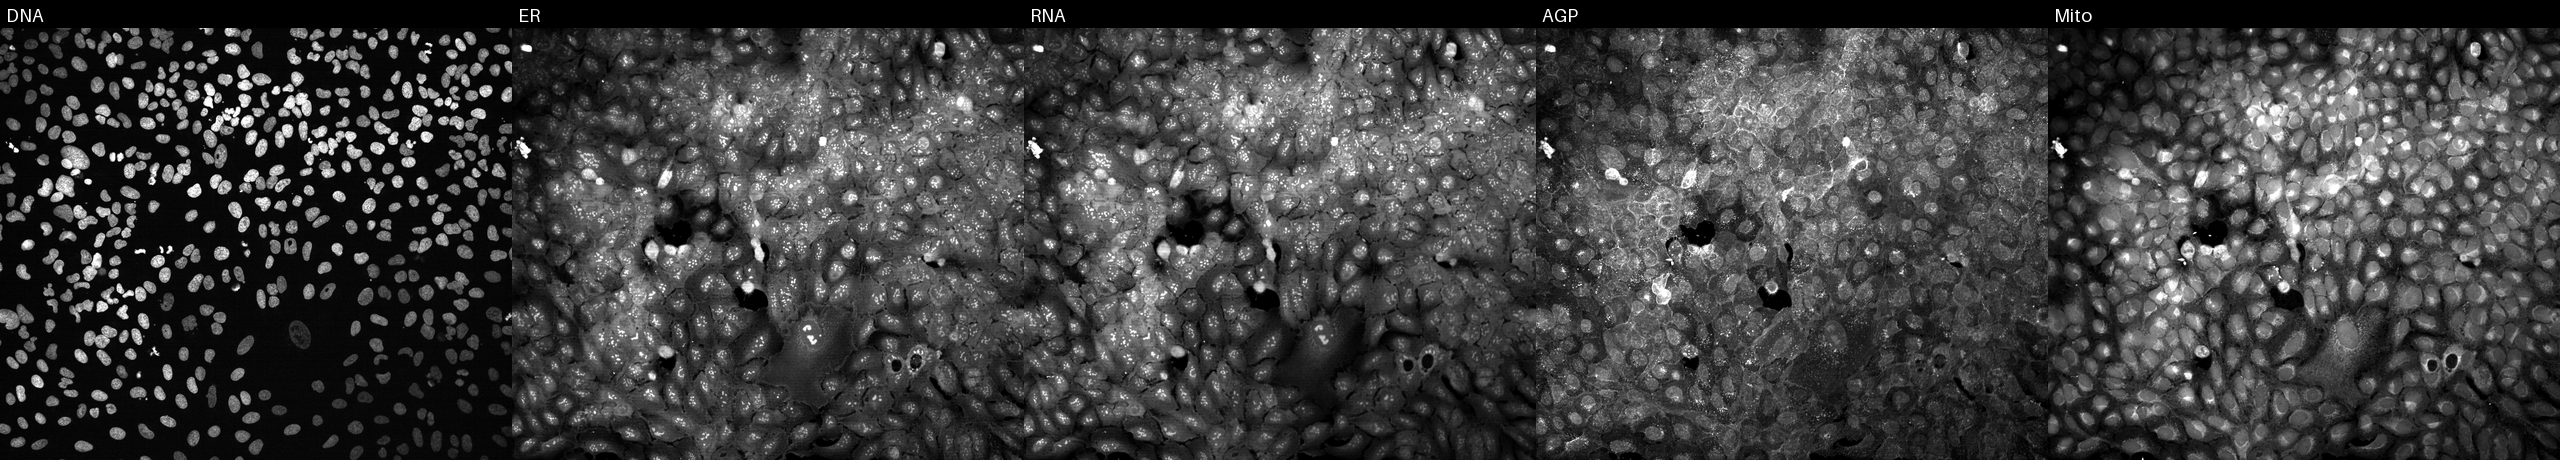
This image strip shows the five Cell Painting channels for a single field of U2OS cells CRISPR-edited to disrupt GPAT3. The five panels, left to right, show DNA (nuclei); ER (endoplasmic reticulum); RNA (nucleoli and cytoplasmic RNA); AGP (actin cytoskeleton, Golgi, and plasma membrane); Mito (mitochondria).